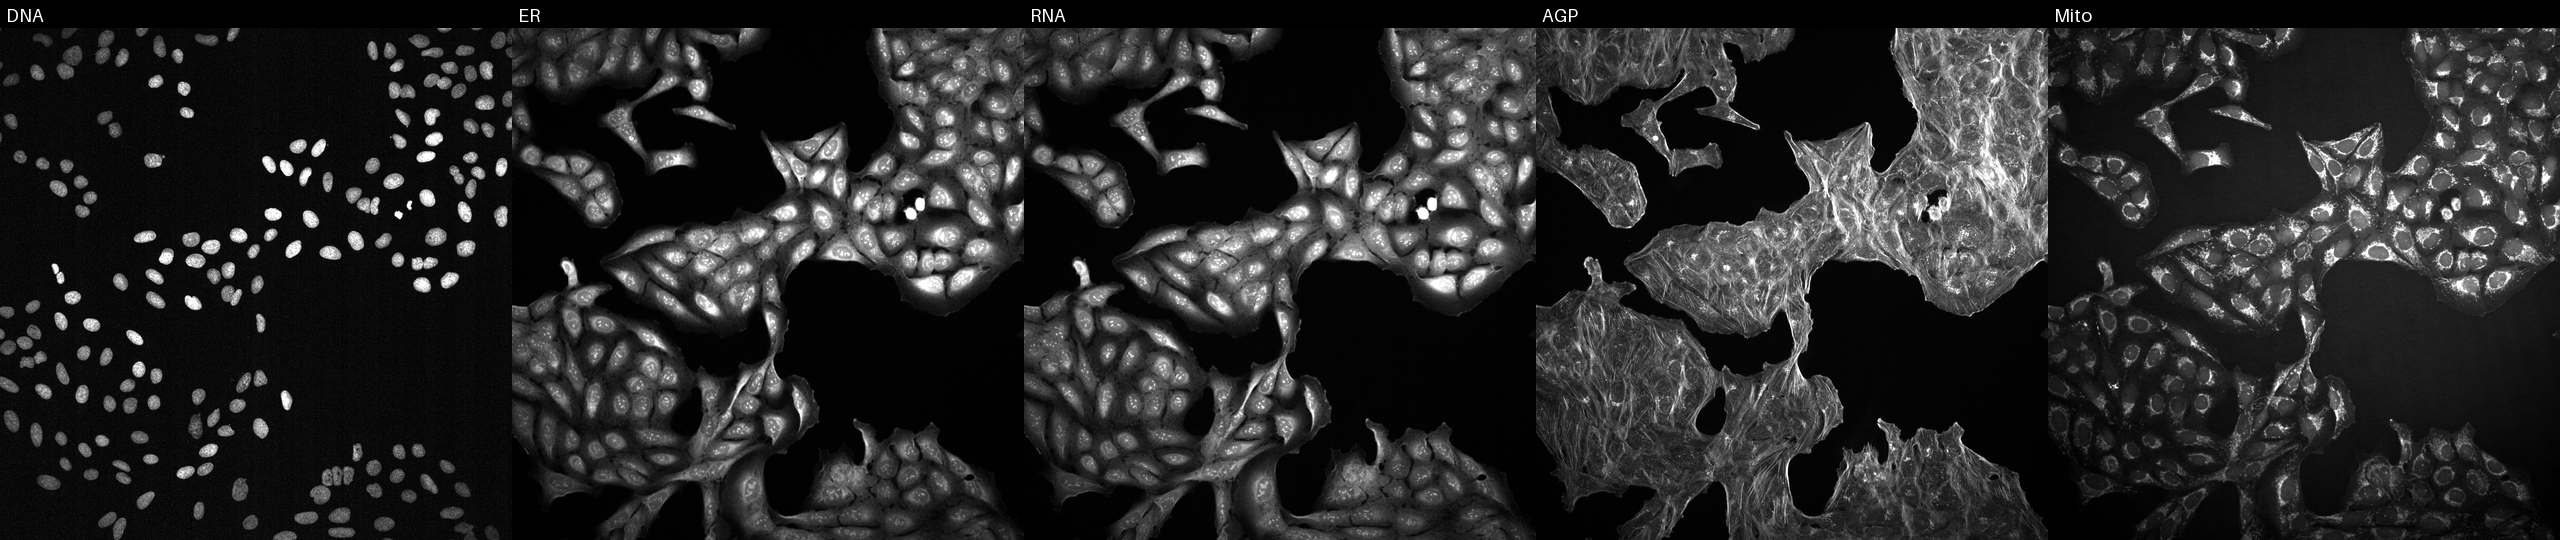
High-content fluorescence microscopy (Cell Painting). Cell line: U2OS. Perturbation: treated with a small-molecule compound. From left to right: DNA, ER, RNA, AGP, and Mito. Source 2, plate 1053599503, well N13.